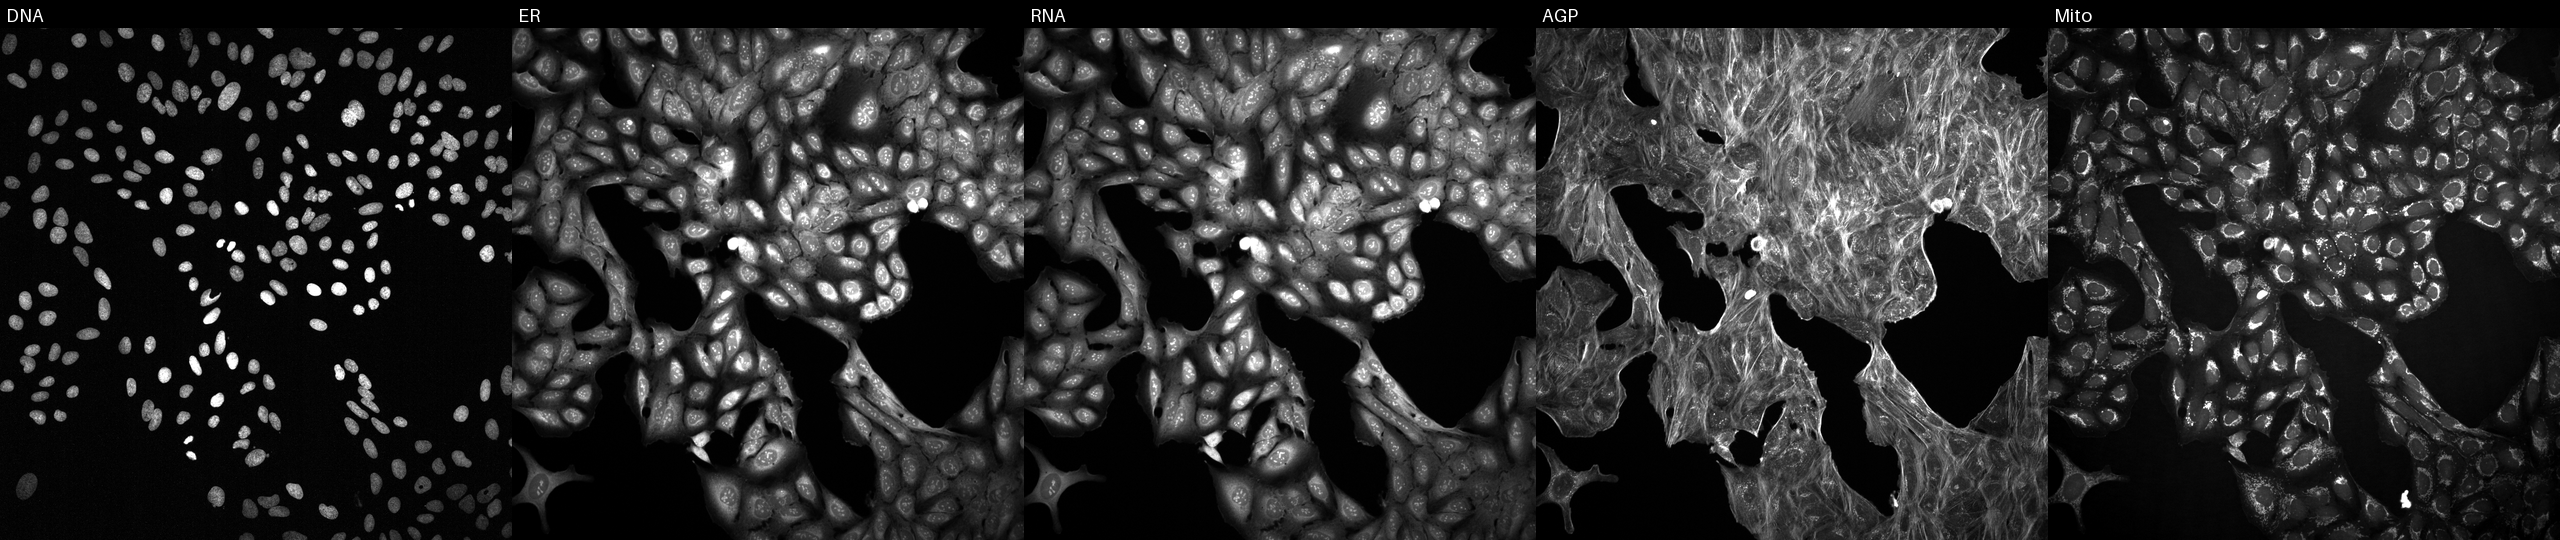
Channels (left→right): DNA (nuclei); ER (endoplasmic reticulum); RNA (nucleoli and cytoplasmic RNA); AGP (actin cytoskeleton, Golgi, and plasma membrane); Mito (mitochondria). U2OS osteosarcoma cells exposed to a small-molecule compound (InChIKey DMJWENQHWZZWDF-UHFFFAOYSA-N) [SMILES: CN1CCc2cc(Cl)c(O)cc2C2c3ccccc3CCC21]. Cell Painting assay, JUMP-CP dataset.